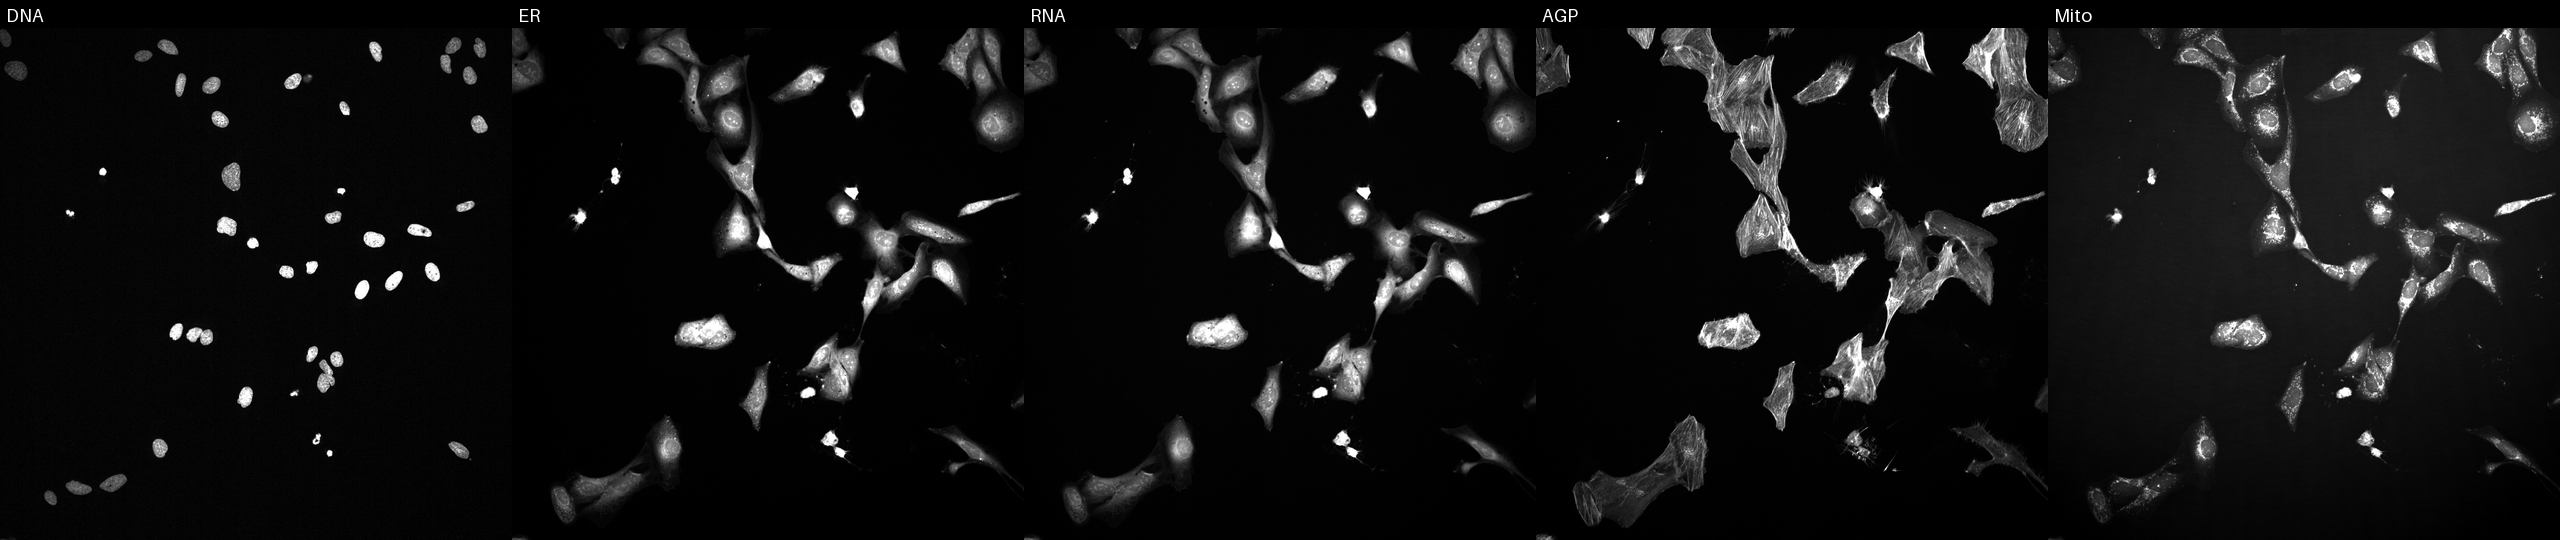
U2OS cells, Cell Painting assay, perturbed with a small-molecule compound (InChIKey AYCPARAPKDAOEN-UHFFFAOYSA-N) [SMILES: Cc1nc(=Nc2[nH]nc3c2CN(C(=O)NC(CN(C)C)c2ccccc2)C3(C)C)c2sccc2[nH]1] (JUMP id JCP2022_004587). Channels (left→right): DNA (nuclei); ER (endoplasmic reticulum); RNA (nucleoli and cytoplasmic RNA); AGP (actin cytoskeleton, Golgi, and plasma membrane); Mito (mitochondria). Each panel is percentile-stretched 16-bit fluorescence. Source 2, plate 1053597936, well H08.